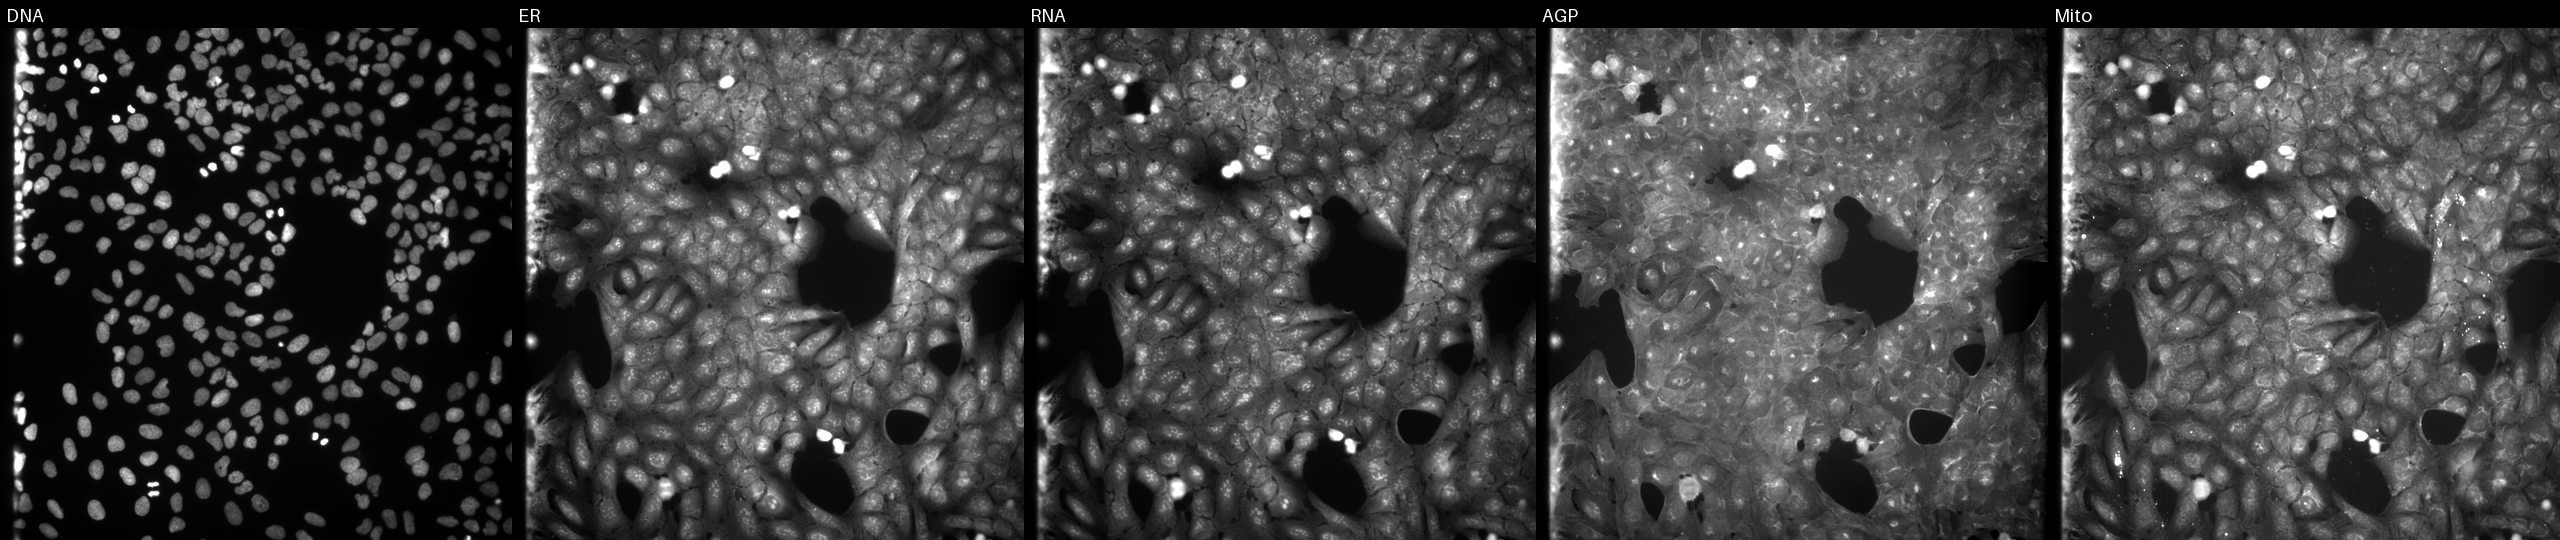
High-content fluorescence microscopy (Cell Painting). Cell line: U2OS. Perturbation: exposed to a small-molecule compound (InChIKey RHOGJKLRLPILQR-UHFFFAOYSA-N) [SMILES: O=[N+]([O-])c1ccc(CCNc2cccc3ccccc23)c([N+](=O)[O-])c1]. Panels show, left to right, Hoechst 33342, concanavalin A, SYTO 14, phalloidin and WGA, MitoTracker. Source 9, plate GR00003381, well I12.